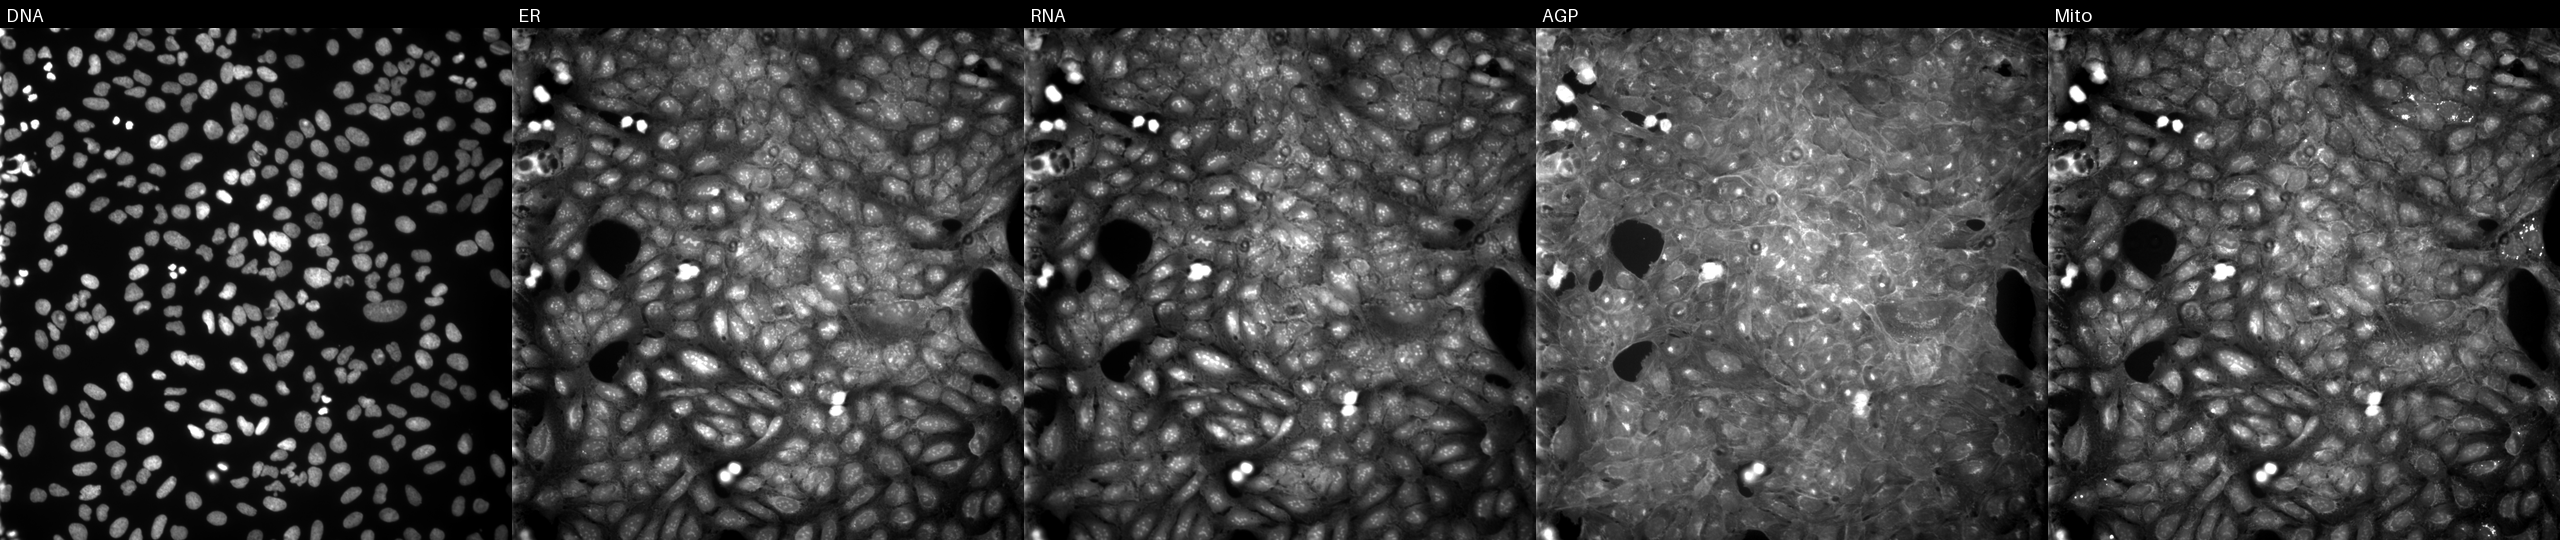
Channels (left→right): DNA, ER, RNA, AGP, and Mito. U2OS osteosarcoma cells treated with DMSO vehicle only (negative control). Cell Painting assay, JUMP-CP dataset. Source 9, plate GR00003382, well B26.